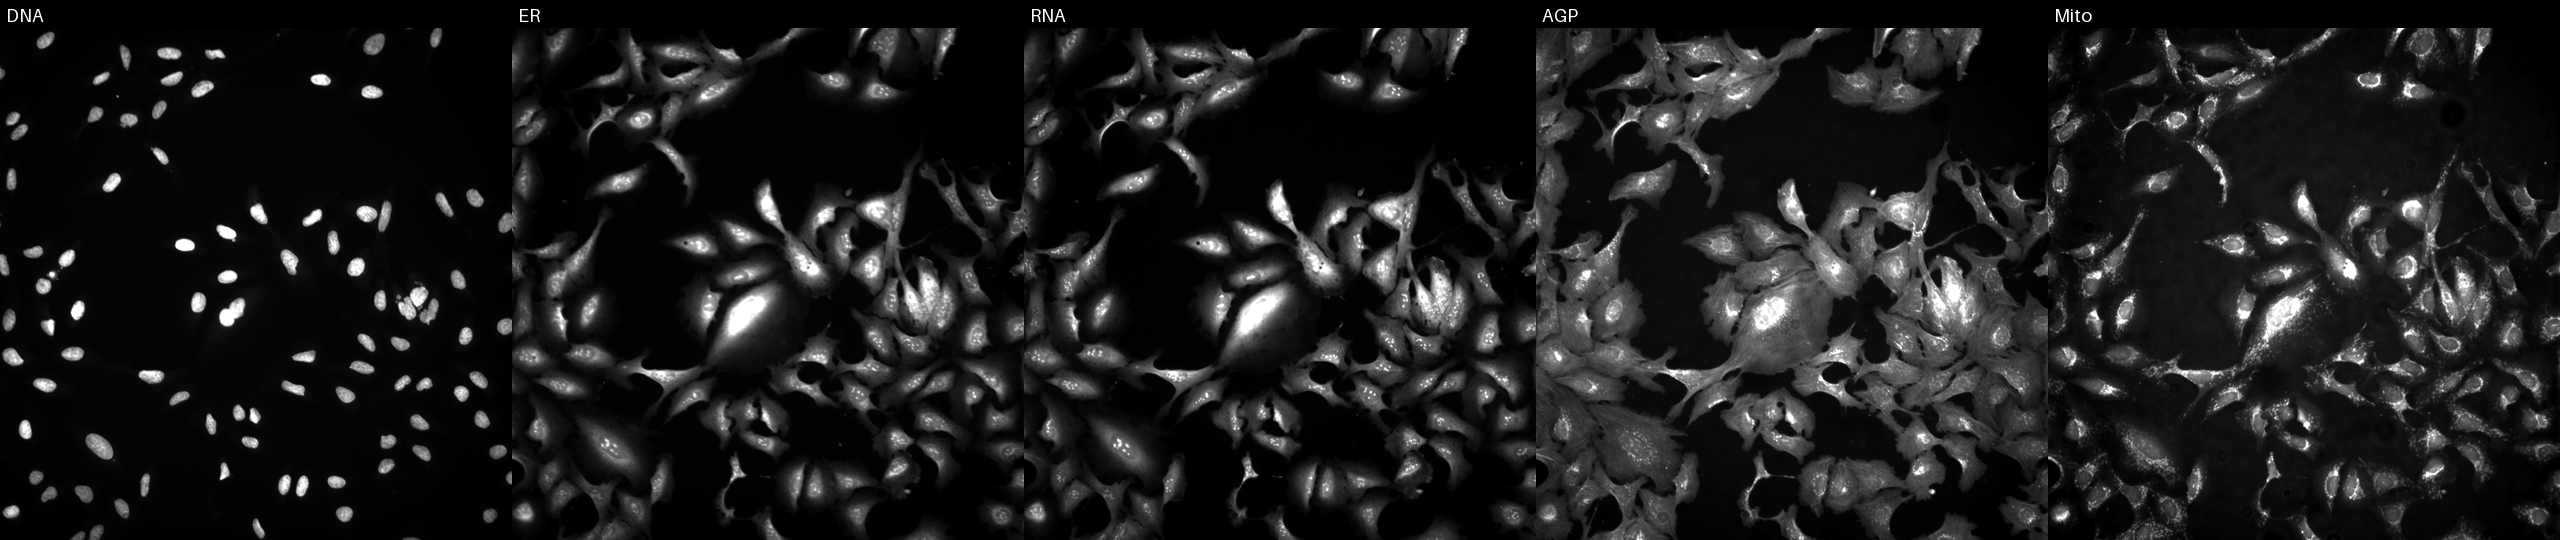
U2OS cells, Cell Painting assay, with PTK2 overexpressed (ORF) (JUMP id JCP2022_913843). The five panels, left to right, show Hoechst 33342, concanavalin A, SYTO 14, phalloidin and WGA, MitoTracker. Each panel is percentile-stretched 16-bit fluorescence. Source 4, plate BR00123945, well C02.